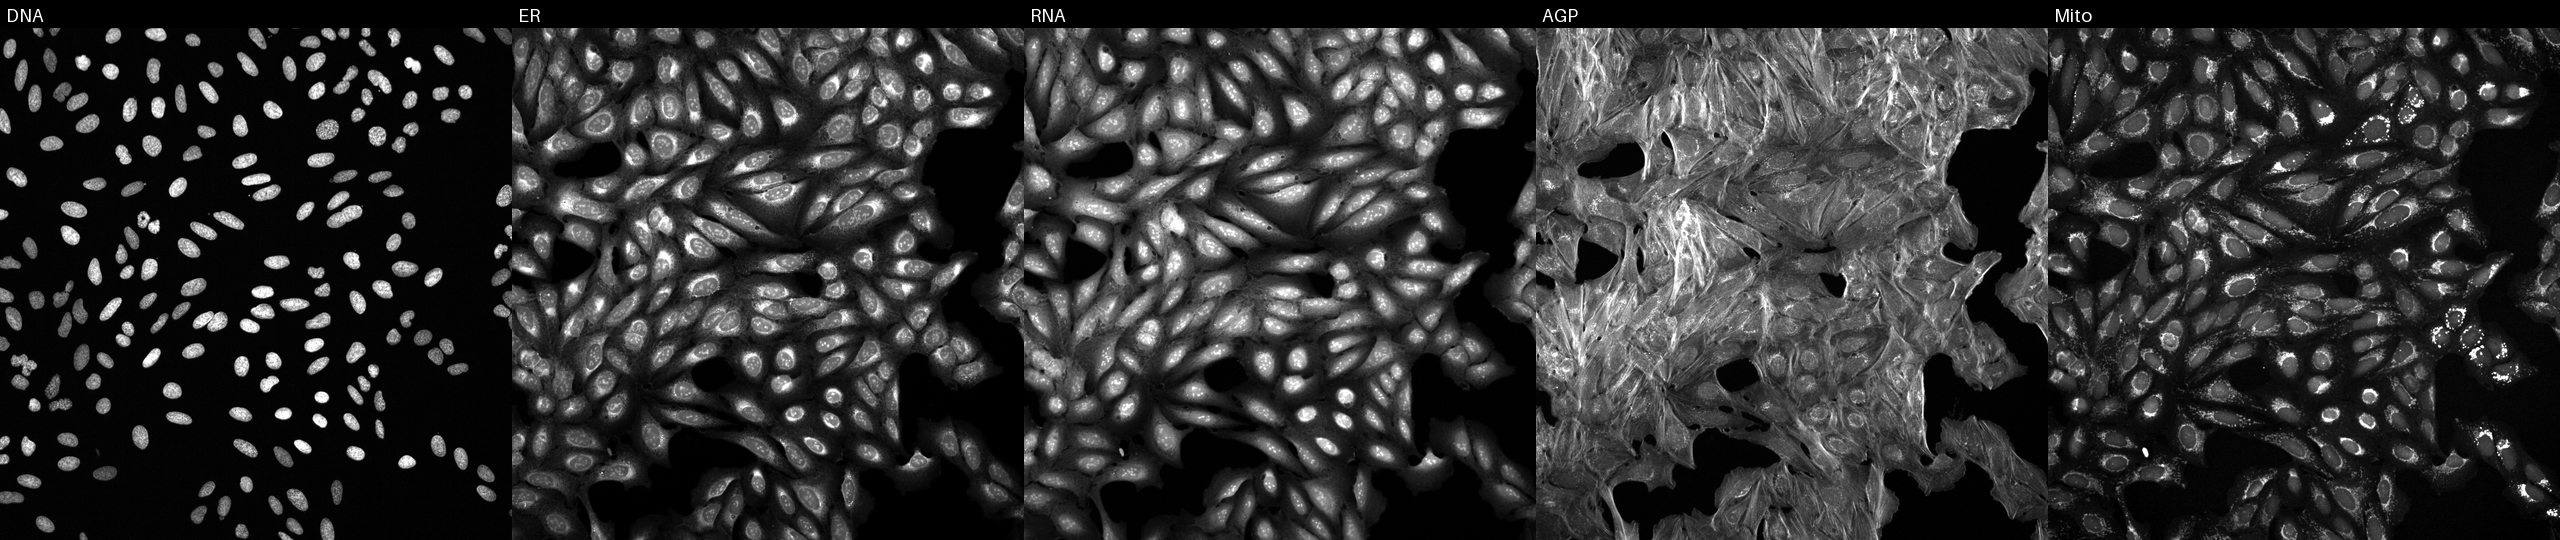
Five-channel Cell Painting image of U2OS cells exposed to a small-molecule compound (InChIKey XYAXFAWHZUDDPV-UHFFFAOYSA-N). Panels show, left to right, DNA (nuclei); ER (endoplasmic reticulum); RNA (nucleoli and cytoplasmic RNA); AGP (actin cytoskeleton, Golgi, and plasma membrane); Mito (mitochondria). Source 6, plate 110000293082, well D12.